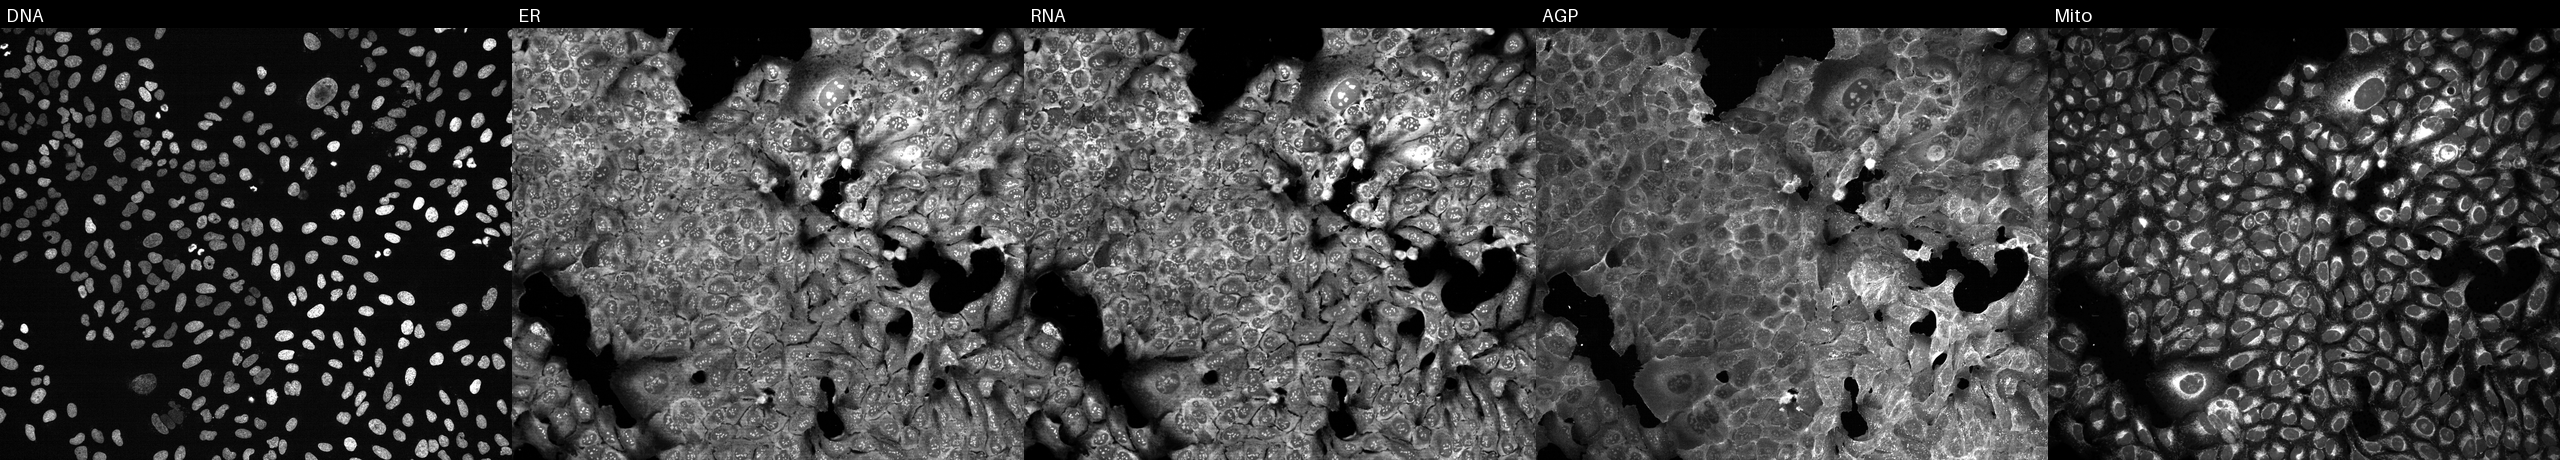
This image strip shows the five Cell Painting channels for a single field of U2OS cells following CRISPR knockout of SP140 (JUMP id JCP2022_806716). Channels (left→right): DNA (nuclei); ER (endoplasmic reticulum); RNA (nucleoli and cytoplasmic RNA); AGP (actin cytoskeleton, Golgi, and plasma membrane); Mito (mitochondria).